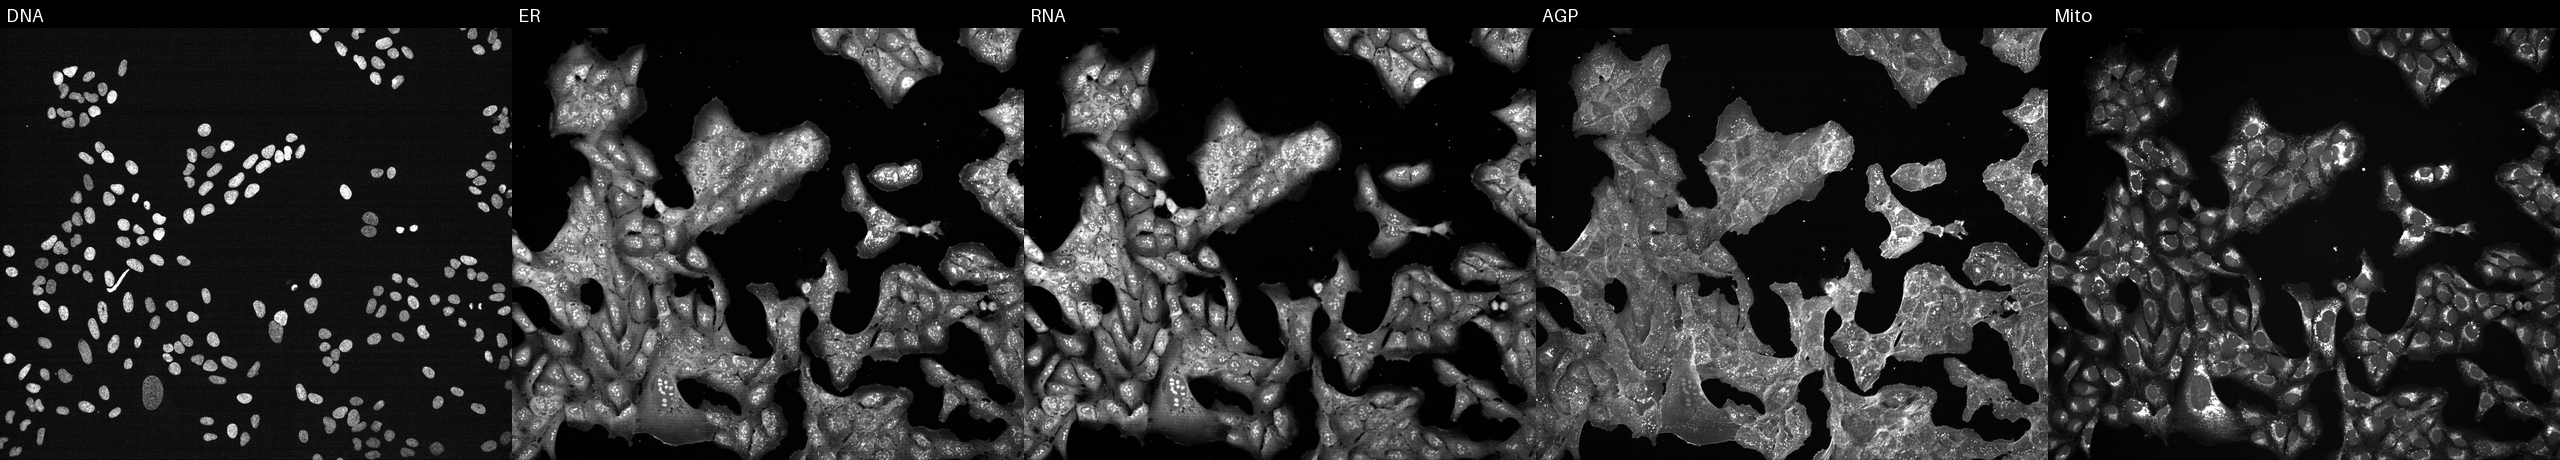
Five-channel Cell Painting image of U2OS cells perturbed with a small-molecule compound (InChIKey YULUCECVQOCQFQ-UHFFFAOYSA-N). Channels (left→right): DNA (nuclei); ER (endoplasmic reticulum); RNA (nucleoli and cytoplasmic RNA); AGP (actin cytoskeleton, Golgi, and plasma membrane); Mito (mitochondria).